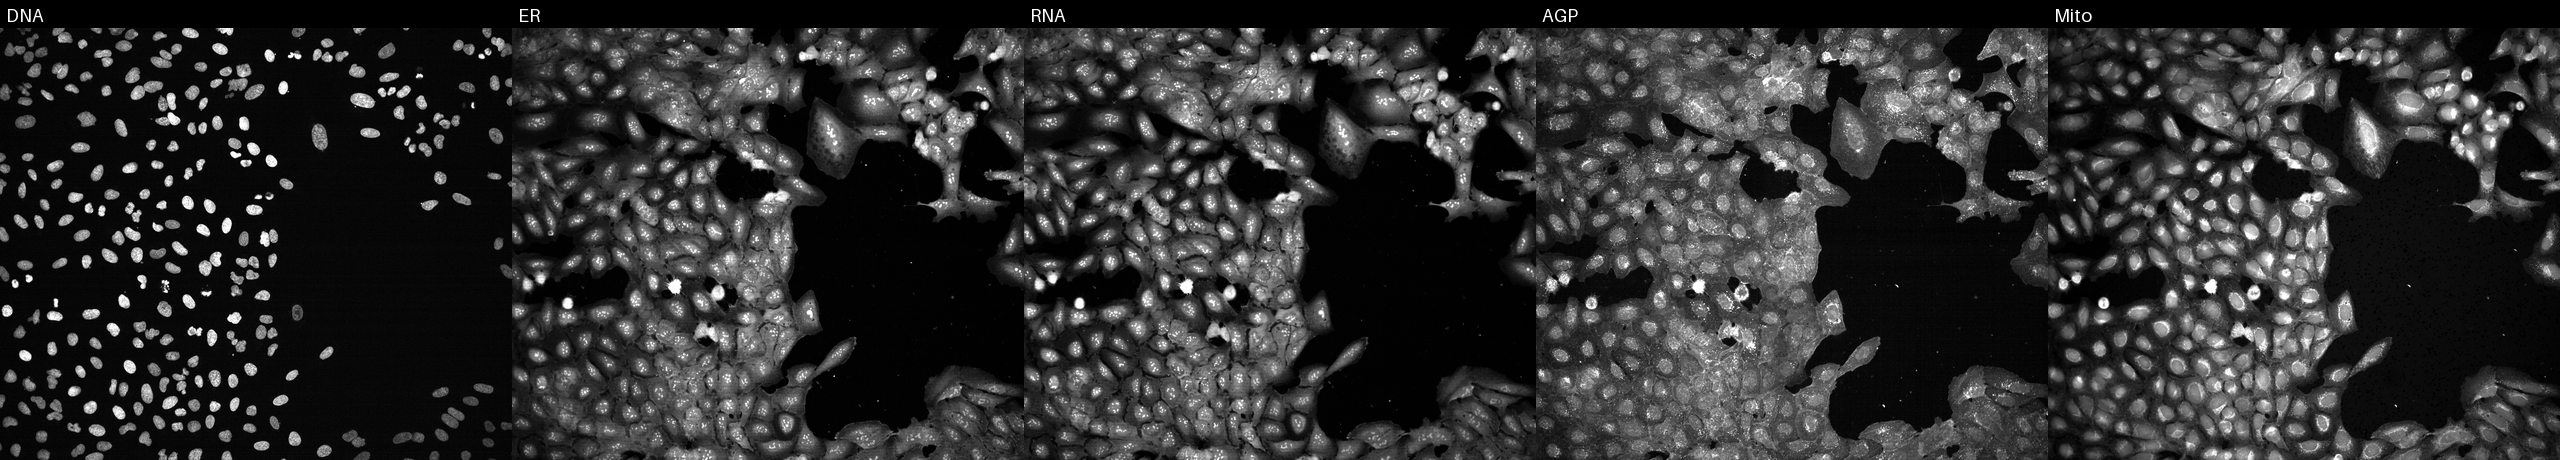
High-content fluorescence microscopy (Cell Painting). Cell line: U2OS. Perturbation: following CRISPR knockout of VCL (JUMP id JCP2022_807633). From left to right: Hoechst 33342, concanavalin A, SYTO 14, phalloidin and WGA, MitoTracker. Source 13, plate CP-CC9-R1-02, well I19.